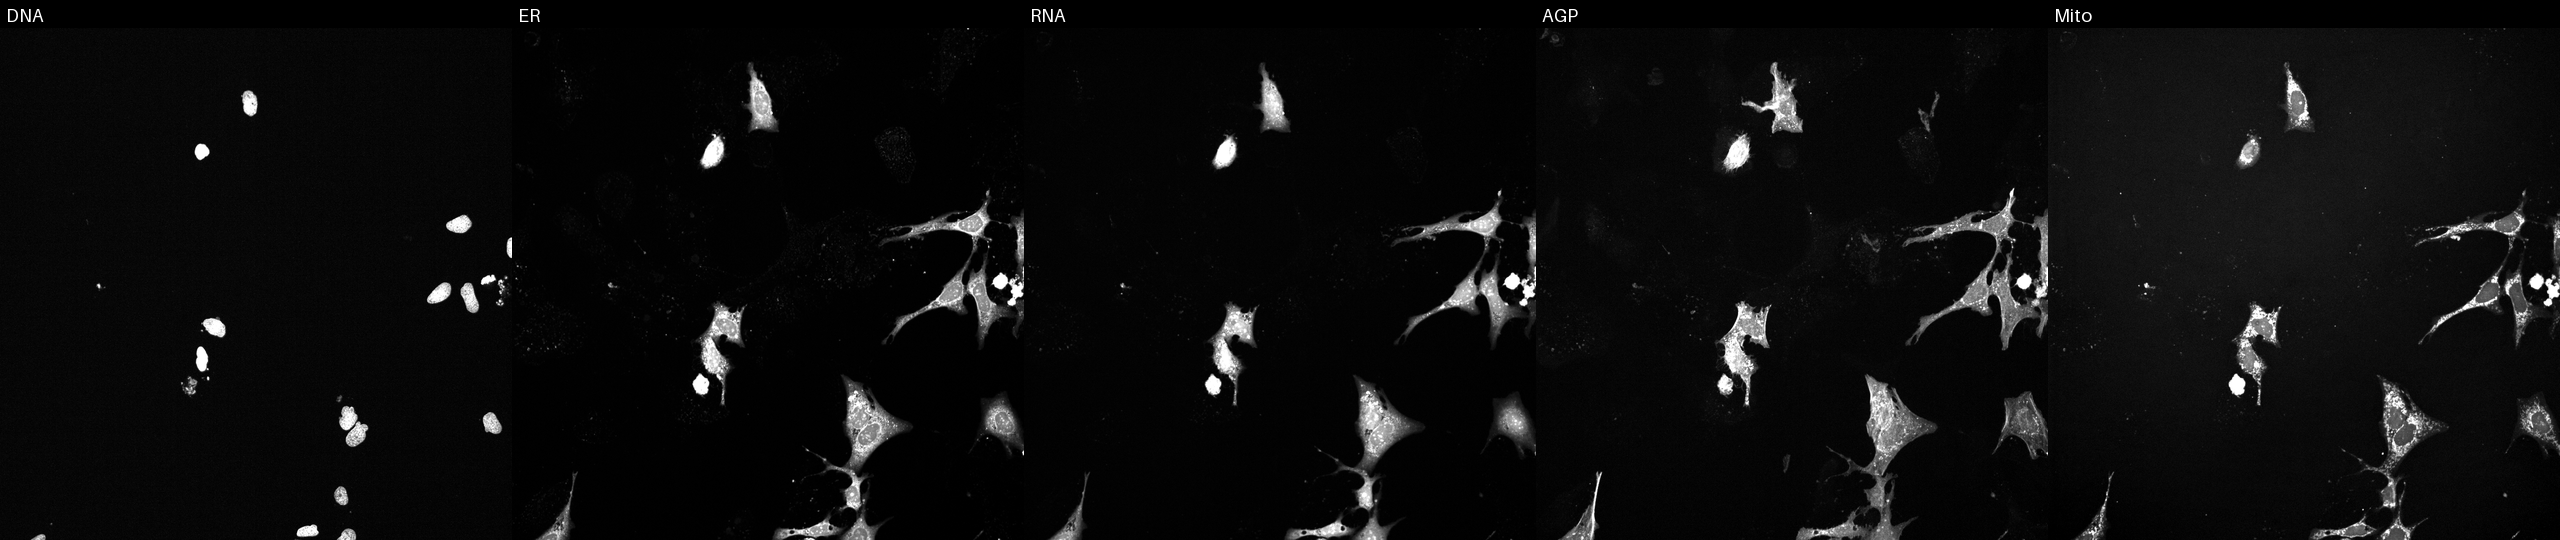
Five-channel Cell Painting image of U2OS cells treated with a small-molecule compound. Panels show, left to right, DNA (nuclei); ER (endoplasmic reticulum); RNA (nucleoli and cytoplasmic RNA); AGP (actin cytoskeleton, Golgi, and plasma membrane); Mito (mitochondria).